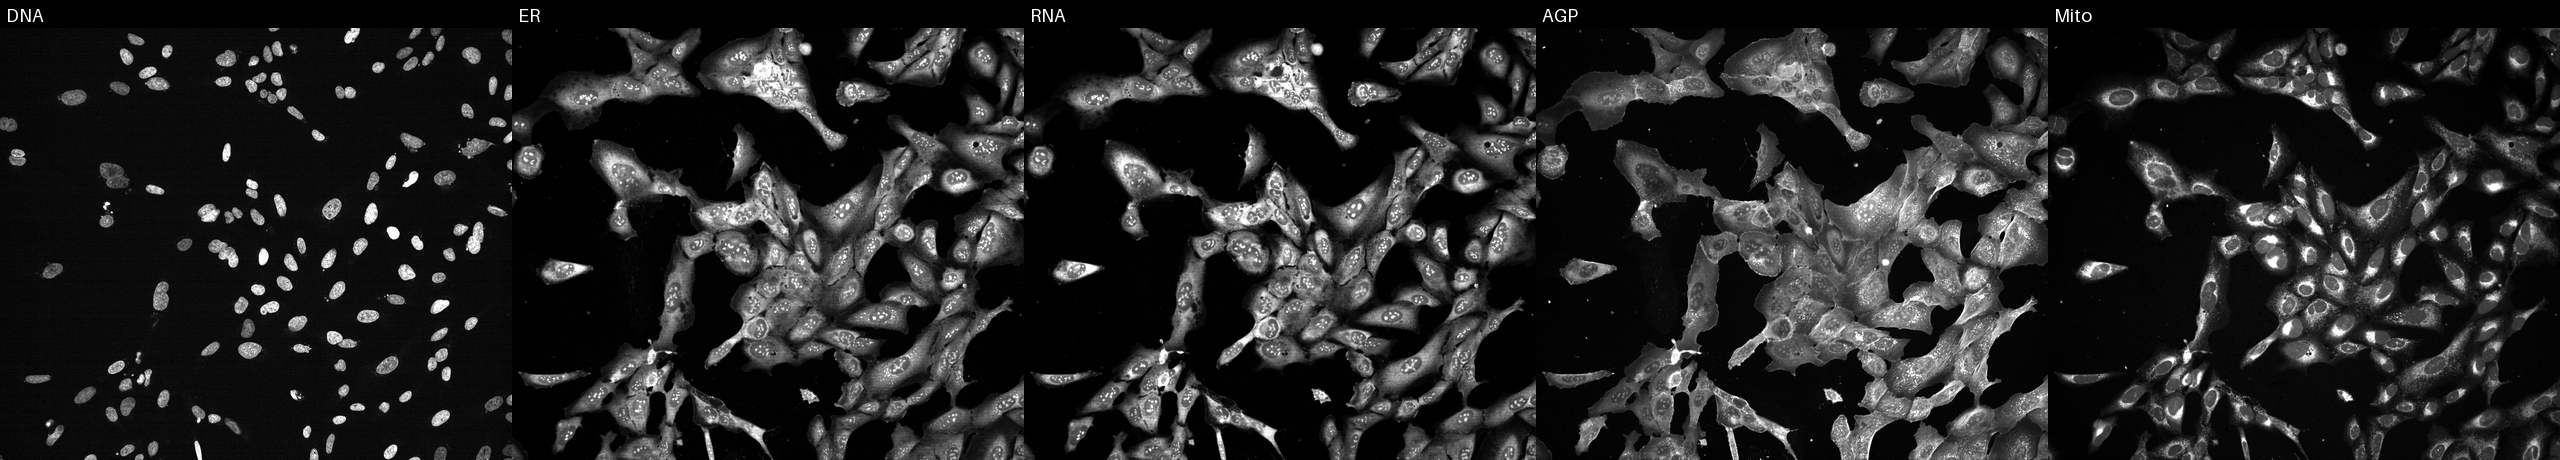
U2OS cells, Cell Painting assay, with PDLIM1 knocked out by CRISPR. Channels (left→right): Hoechst 33342, concanavalin A, SYTO 14, phalloidin and WGA, MitoTracker. Each panel is percentile-stretched 16-bit fluorescence.